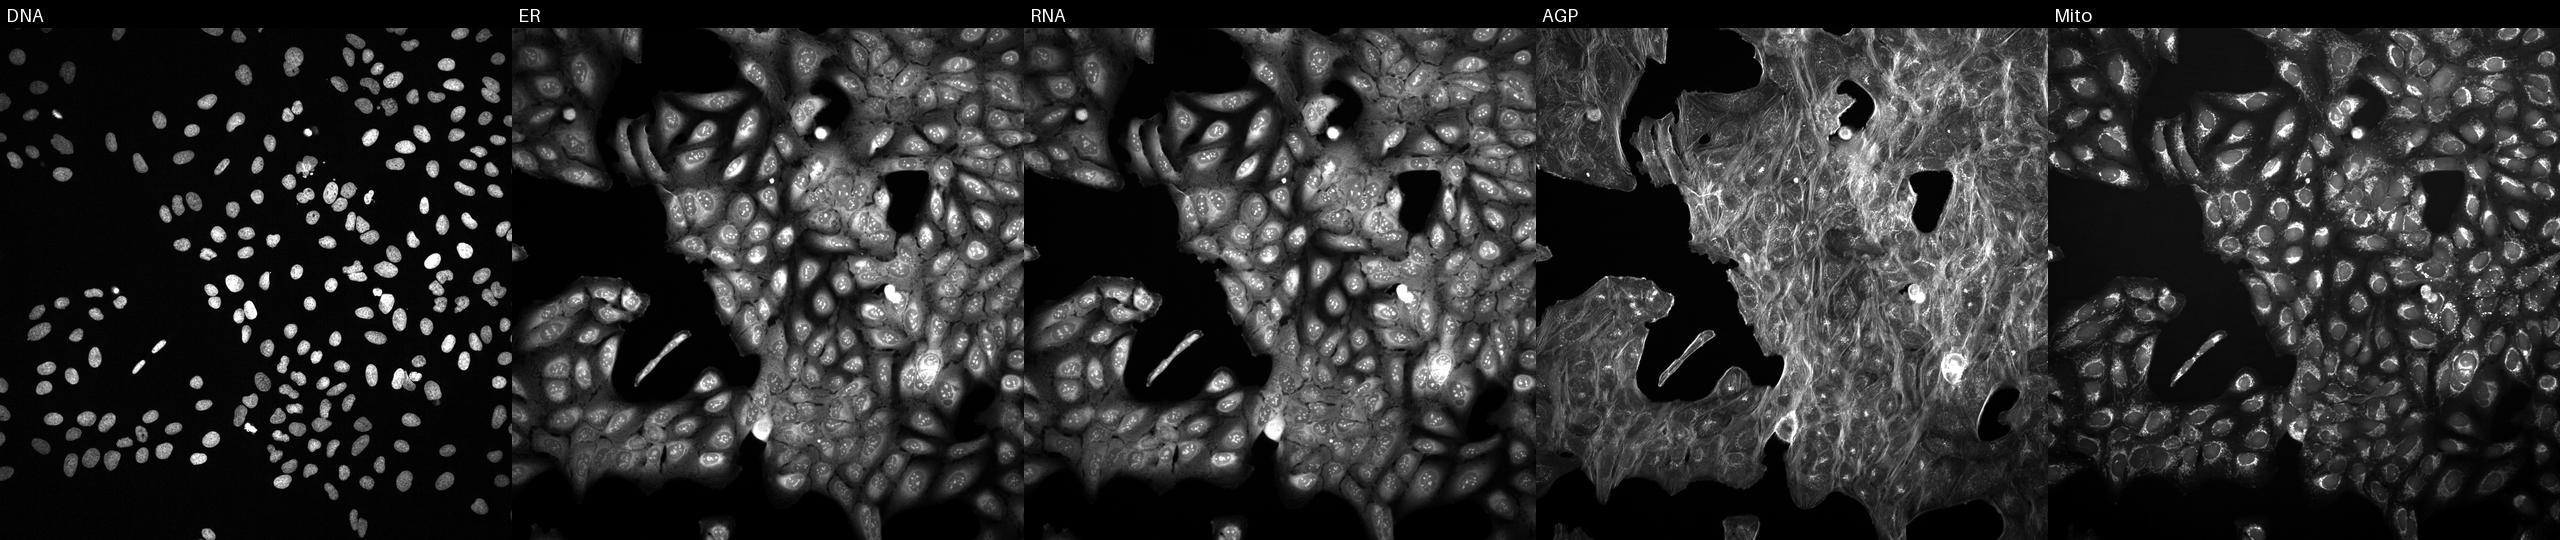
Five-channel Cell Painting image of U2OS cells exposed to DMSO alone as a negative control (JUMP id JCP2022_033924). From left to right: DNA (nuclei); ER (endoplasmic reticulum); RNA (nucleoli and cytoplasmic RNA); AGP (actin cytoskeleton, Golgi, and plasma membrane); Mito (mitochondria).